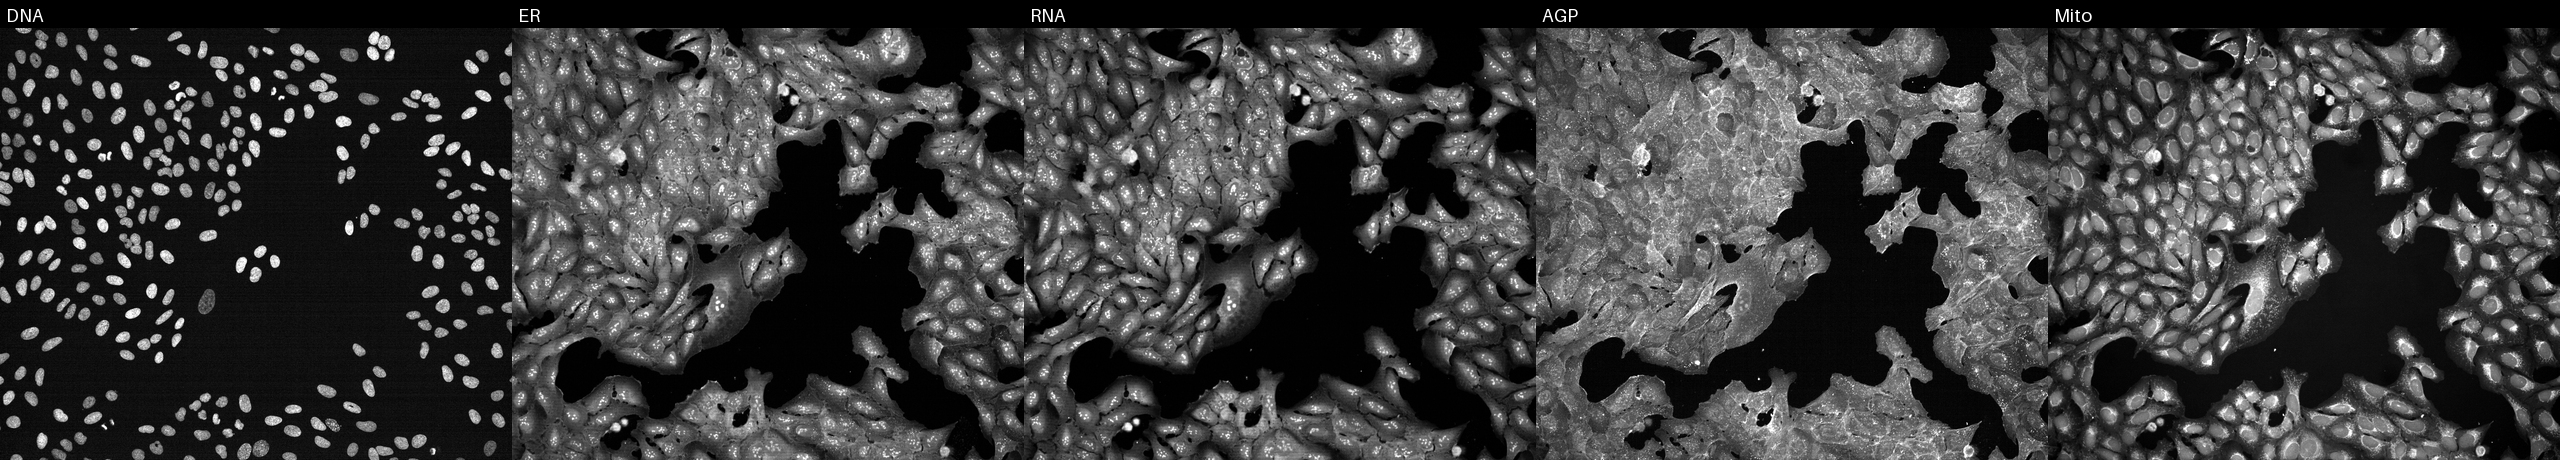
This image strip shows the five Cell Painting channels for a single field of U2OS cells treated with a small-molecule compound (JUMP id JCP2022_014114). Channels (left→right): Hoechst 33342, concanavalin A, SYTO 14, phalloidin and WGA, MitoTracker. Source 7, plate CP2-SC1-25, well B14.